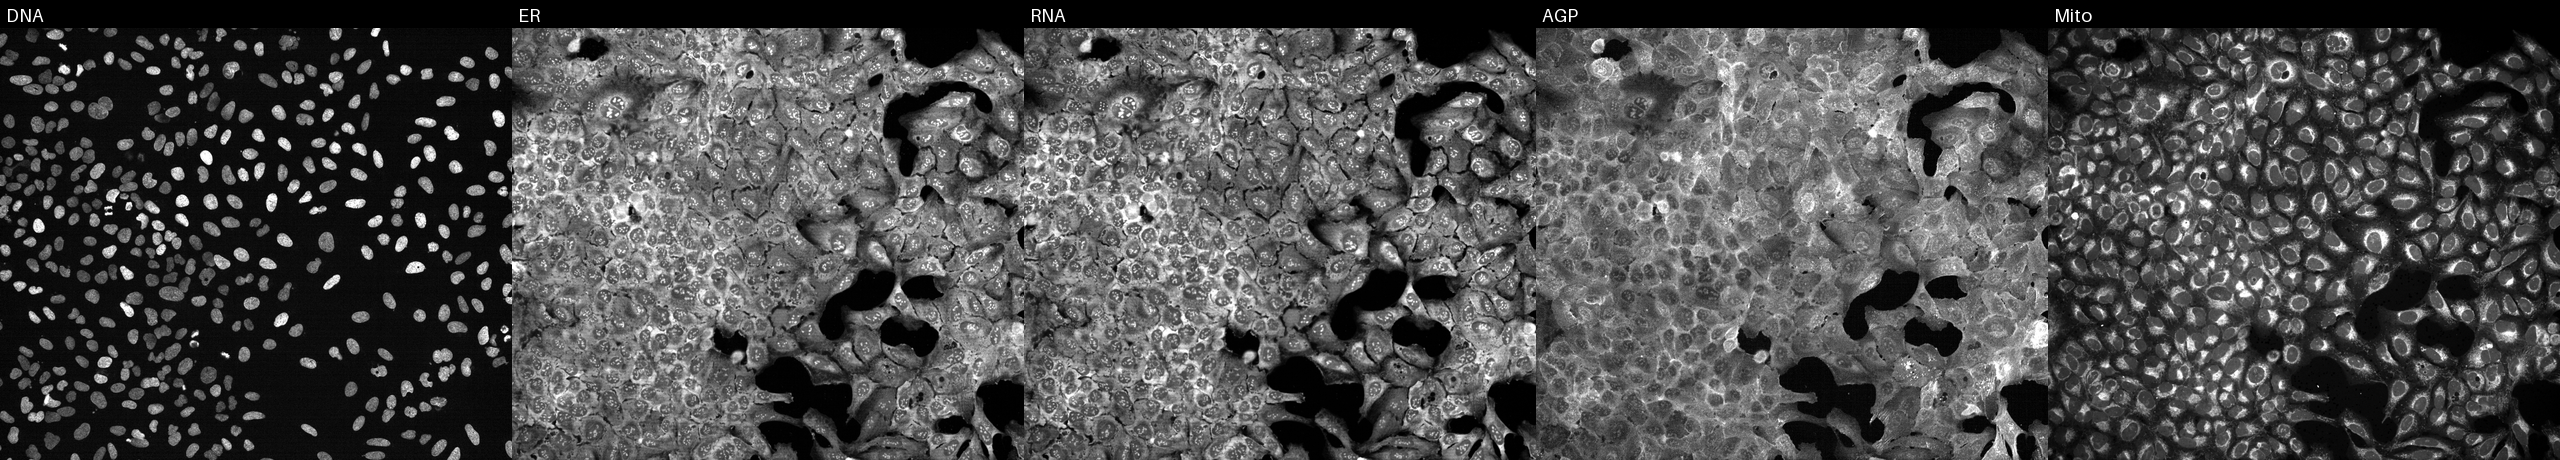
High-content fluorescence microscopy (Cell Painting). Cell line: U2OS. Perturbation: following CRISPR knockout of TNFRSF13B. Channels (left→right): DNA (nuclei); ER (endoplasmic reticulum); RNA (nucleoli and cytoplasmic RNA); AGP (actin cytoskeleton, Golgi, and plasma membrane); Mito (mitochondria). Source 13, plate CP-CC9-R2-02, well H08.